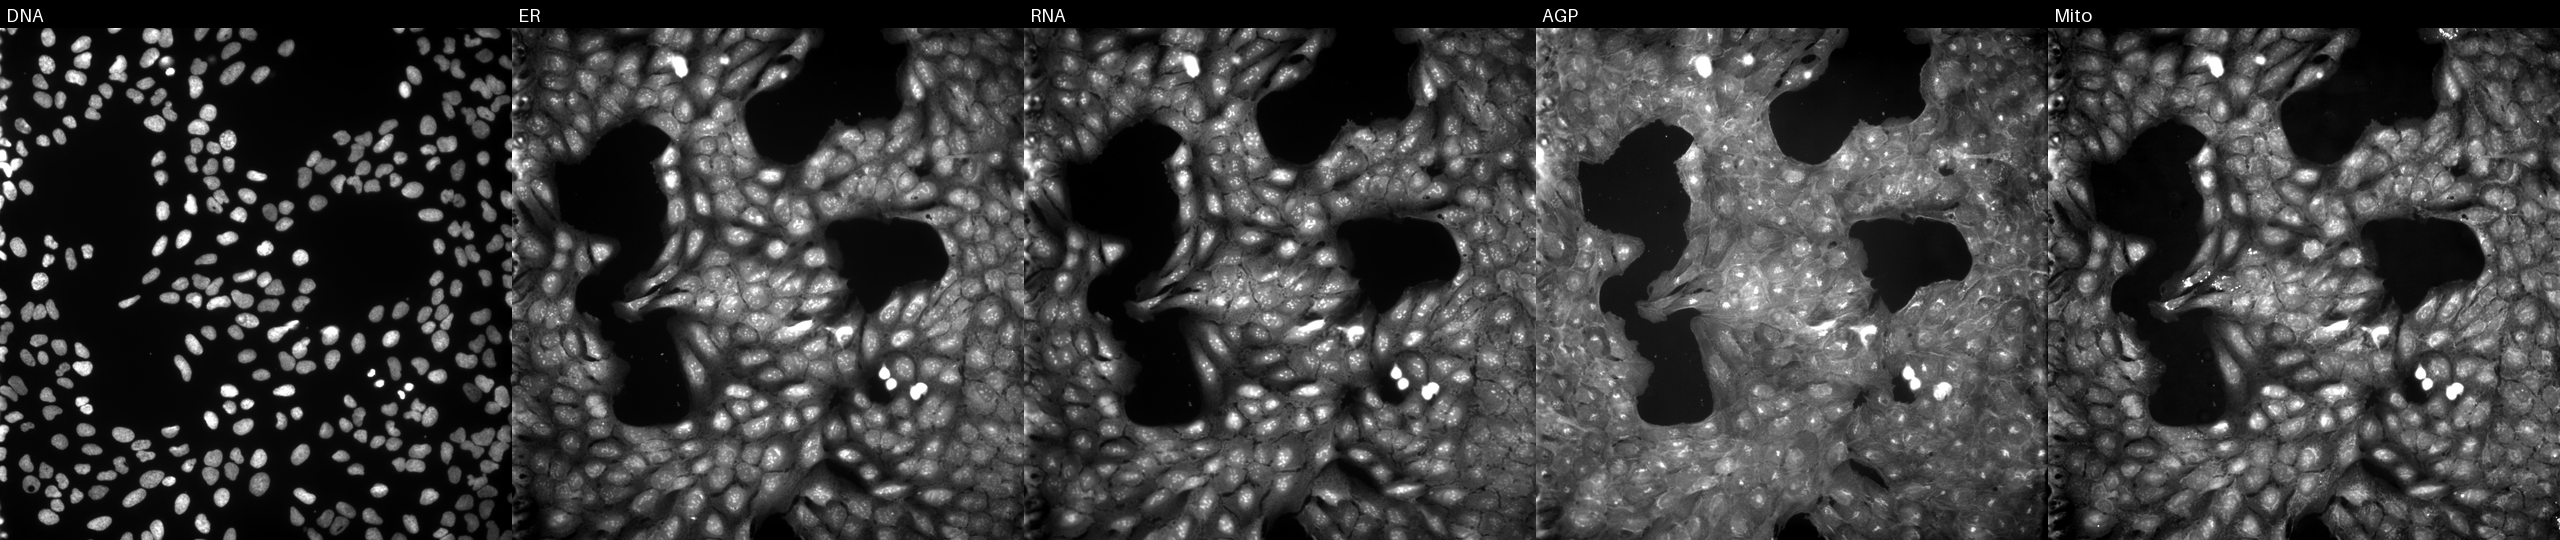
Five-channel Cell Painting image of U2OS cells perturbed with a small-molecule compound (InChIKey PYSLSHYZMGMNRC-UHFFFAOYSA-N). The five panels, left to right, show DNA, ER, RNA, AGP, and Mito. Source 9, plate GR00003382, well I21.